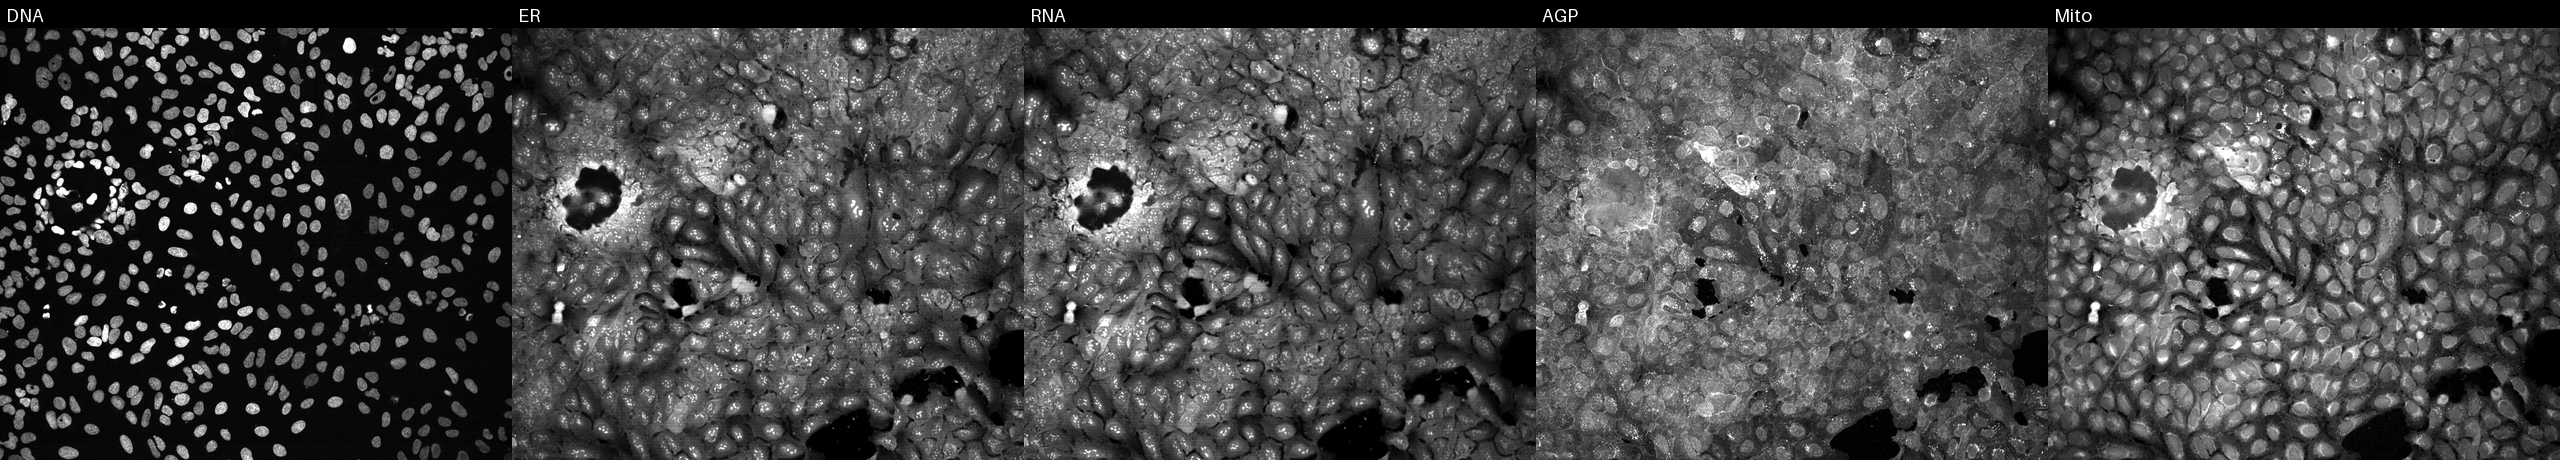
U2OS cells, Cell Painting assay, with KIF3B knocked out by CRISPR. The five panels, left to right, show DNA, ER, RNA, AGP, and Mito. Each panel is percentile-stretched 16-bit fluorescence.